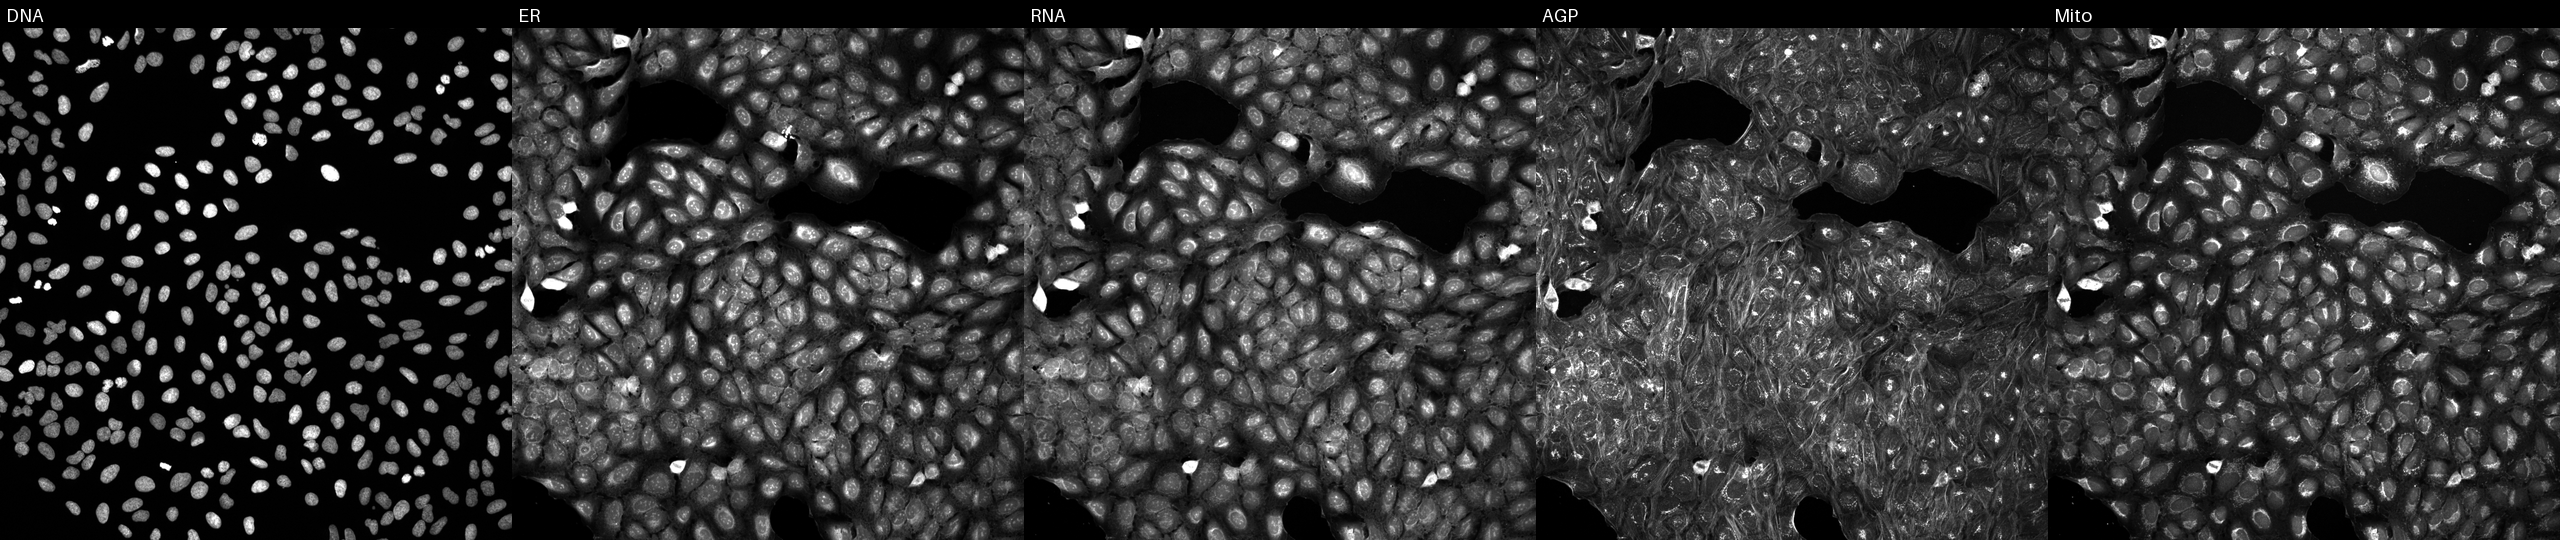
High-content fluorescence microscopy (Cell Painting). Cell line: U2OS. Perturbation: exposed to a small-molecule compound [SMILES: Cn1cc(Cc2cc(O)n(Cc3cccc4cccnc34)c2O)cn1] (JUMP id JCP2022_058508). Panels show, left to right, DNA, ER, RNA, AGP, and Mito.